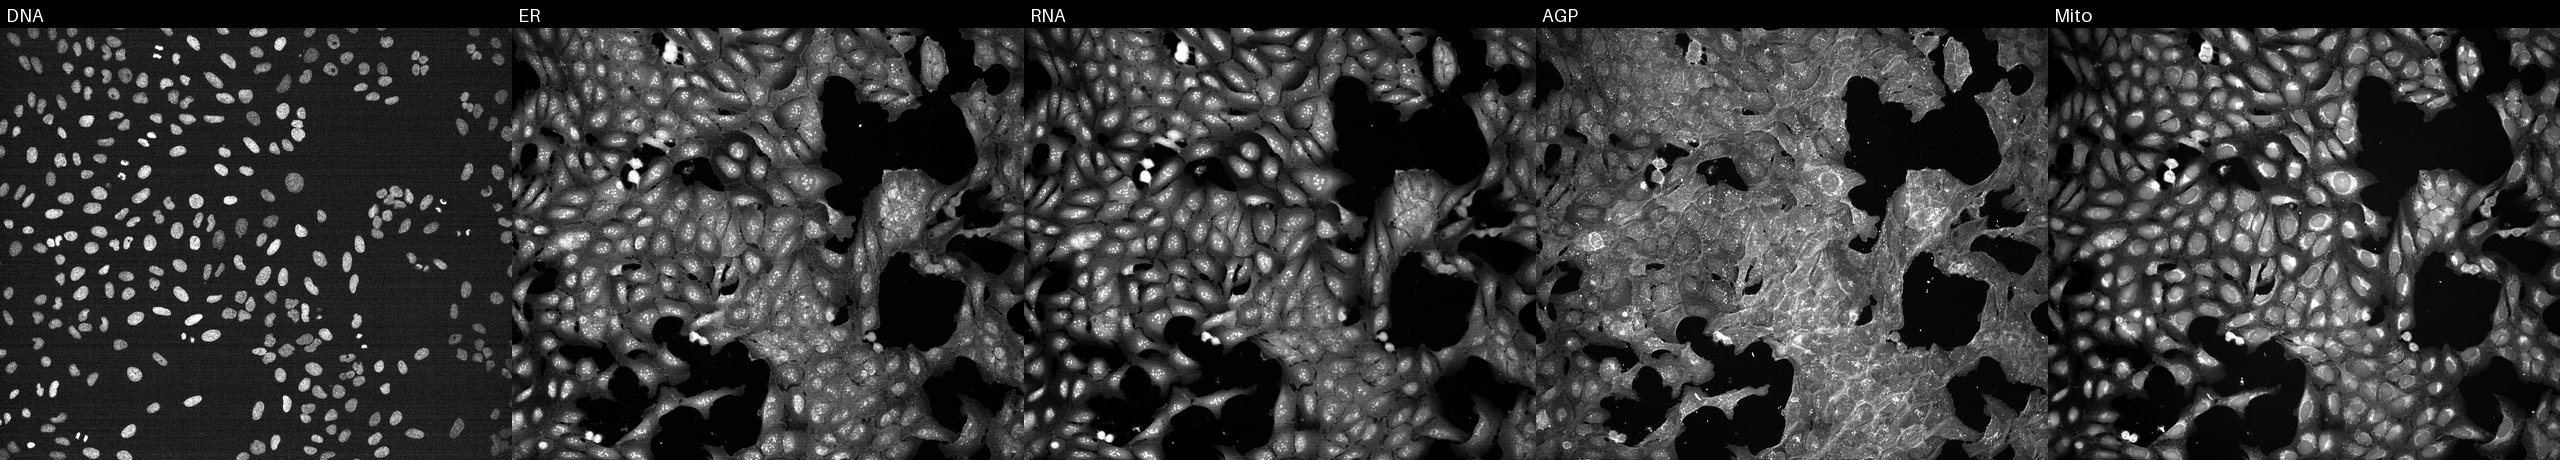
JUMP Cell Painting — TARGET2 plate. U2OS cells treated with DMSO vehicle only (negative control) (JUMP id JCP2022_033924). The five panels, left to right, show DNA (nuclei); ER (endoplasmic reticulum); RNA (nucleoli and cytoplasmic RNA); AGP (actin cytoskeleton, Golgi, and plasma membrane); Mito (mitochondria).